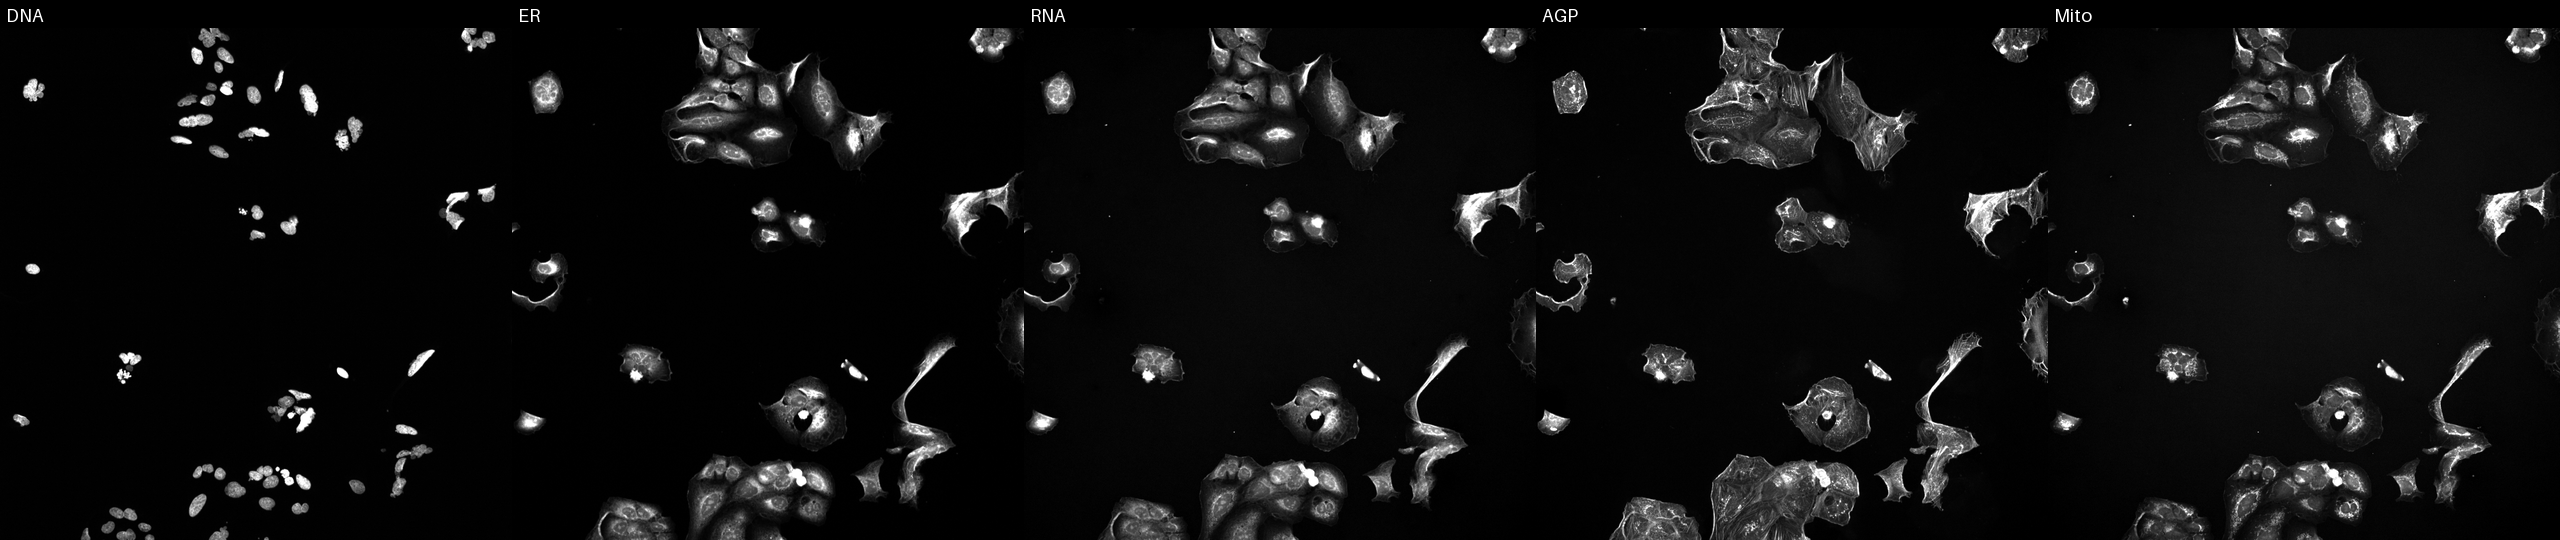
This image strip shows the five Cell Painting channels for a single field of U2OS cells exposed to a small-molecule compound [SMILES: CCCCCCOc1nsnc1C1=CCCN(C)C1]. Channels (left→right): Hoechst 33342, concanavalin A, SYTO 14, phalloidin and WGA, MitoTracker. Source 5, plate ACPJUM012, well H01.